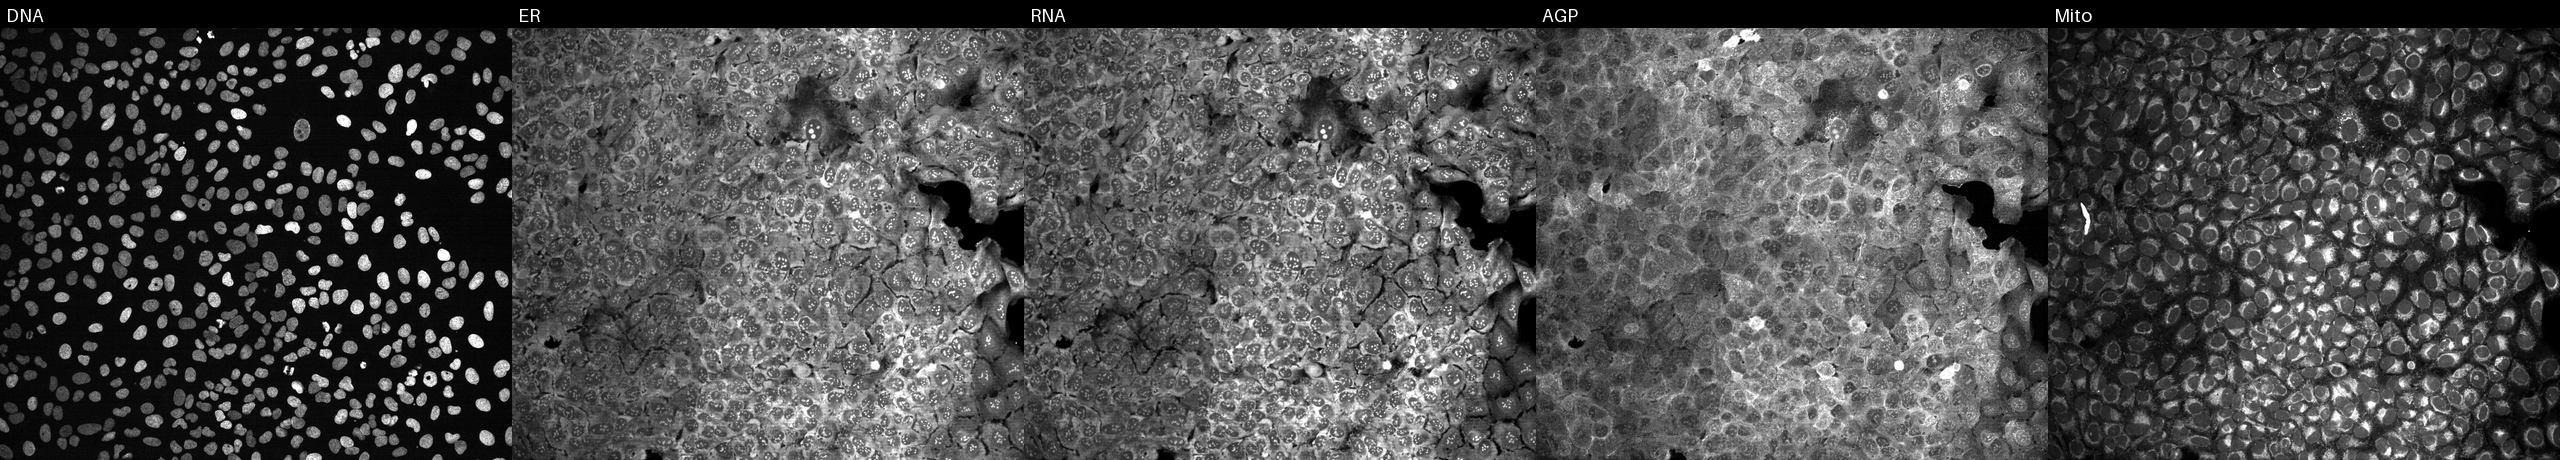
JUMP Cell Painting — CRISPR plate. U2OS cells treated with quinidine (positive-control compound). From left to right: DNA (nuclei); ER (endoplasmic reticulum); RNA (nucleoli and cytoplasmic RNA); AGP (actin cytoskeleton, Golgi, and plasma membrane); Mito (mitochondria).